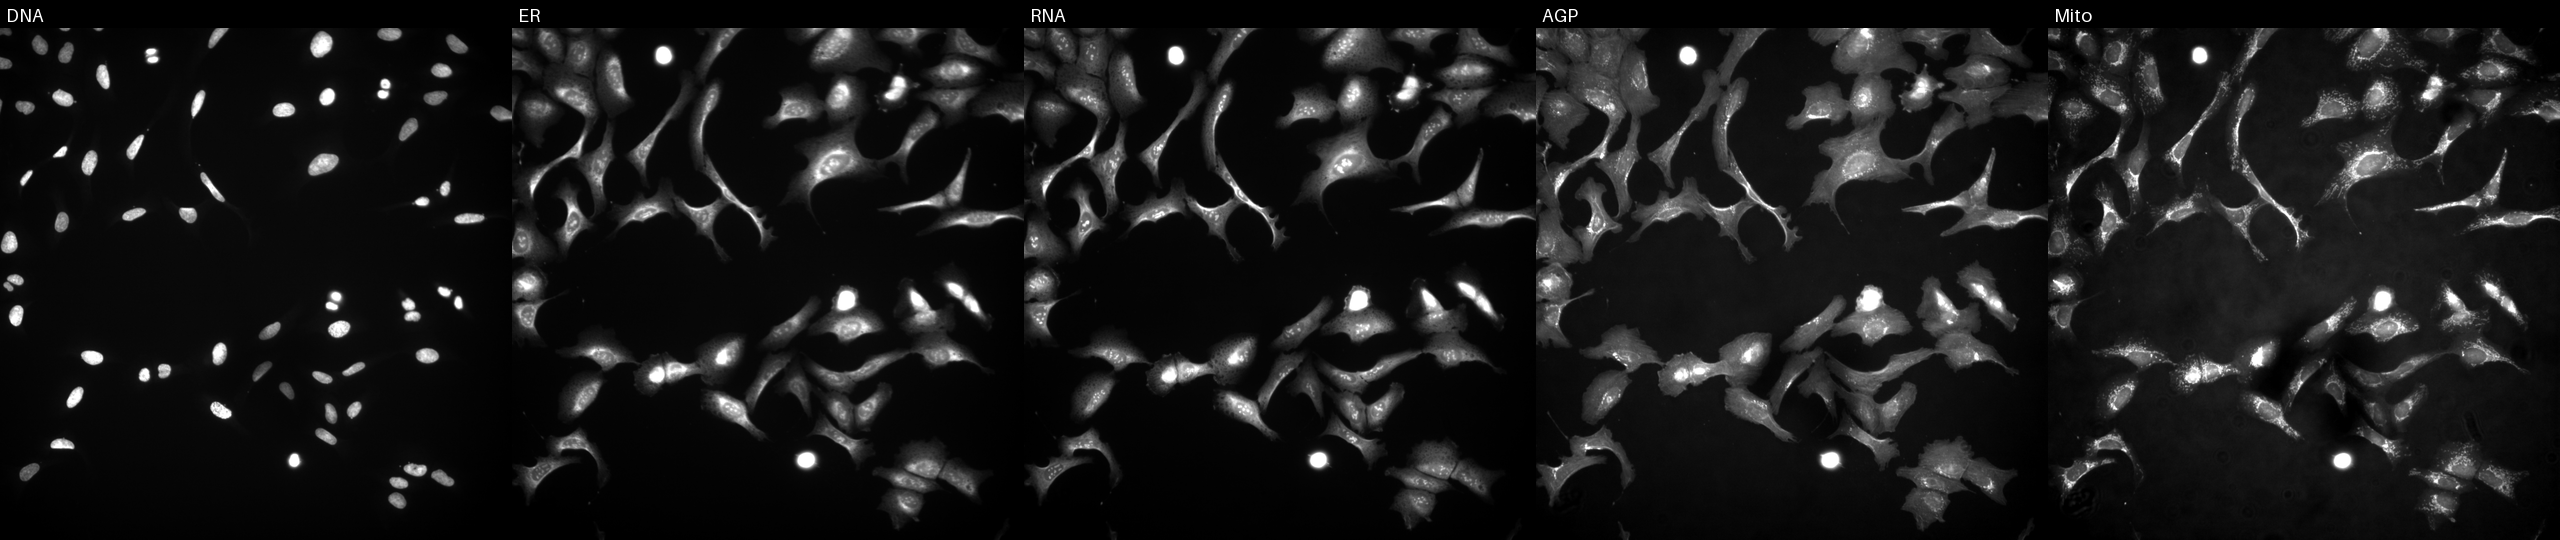
Panels show, left to right, DNA (nuclei); ER (endoplasmic reticulum); RNA (nucleoli and cytoplasmic RNA); AGP (actin cytoskeleton, Golgi, and plasma membrane); Mito (mitochondria). U2OS osteosarcoma cells with CT45A10 overexpressed (ORF) (JUMP id JCP2022_905312). Cell Painting assay, JUMP-CP dataset. Source 4, plate BR00124790, well D14.